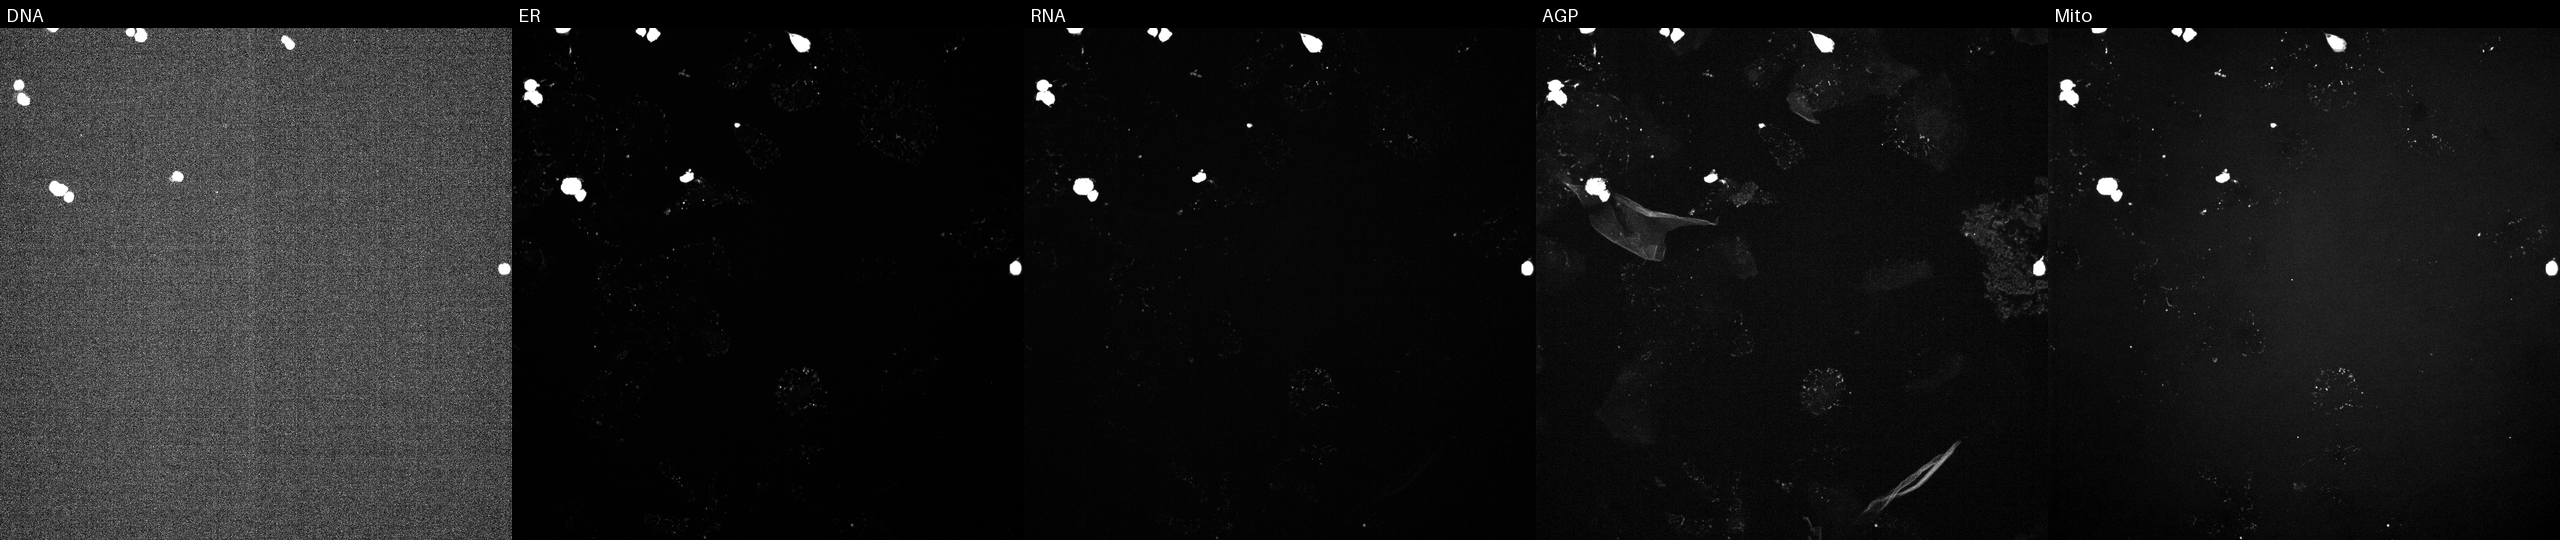
High-content fluorescence microscopy (Cell Painting). Cell line: U2OS. Perturbation: treated with a small-molecule compound (InChIKey PKCYYPHSCUSQDK-UHFFFAOYSA-N) (JUMP id JCP2022_069131). The five panels, left to right, show DNA (nuclei); ER (endoplasmic reticulum); RNA (nucleoli and cytoplasmic RNA); AGP (actin cytoskeleton, Golgi, and plasma membrane); Mito (mitochondria).